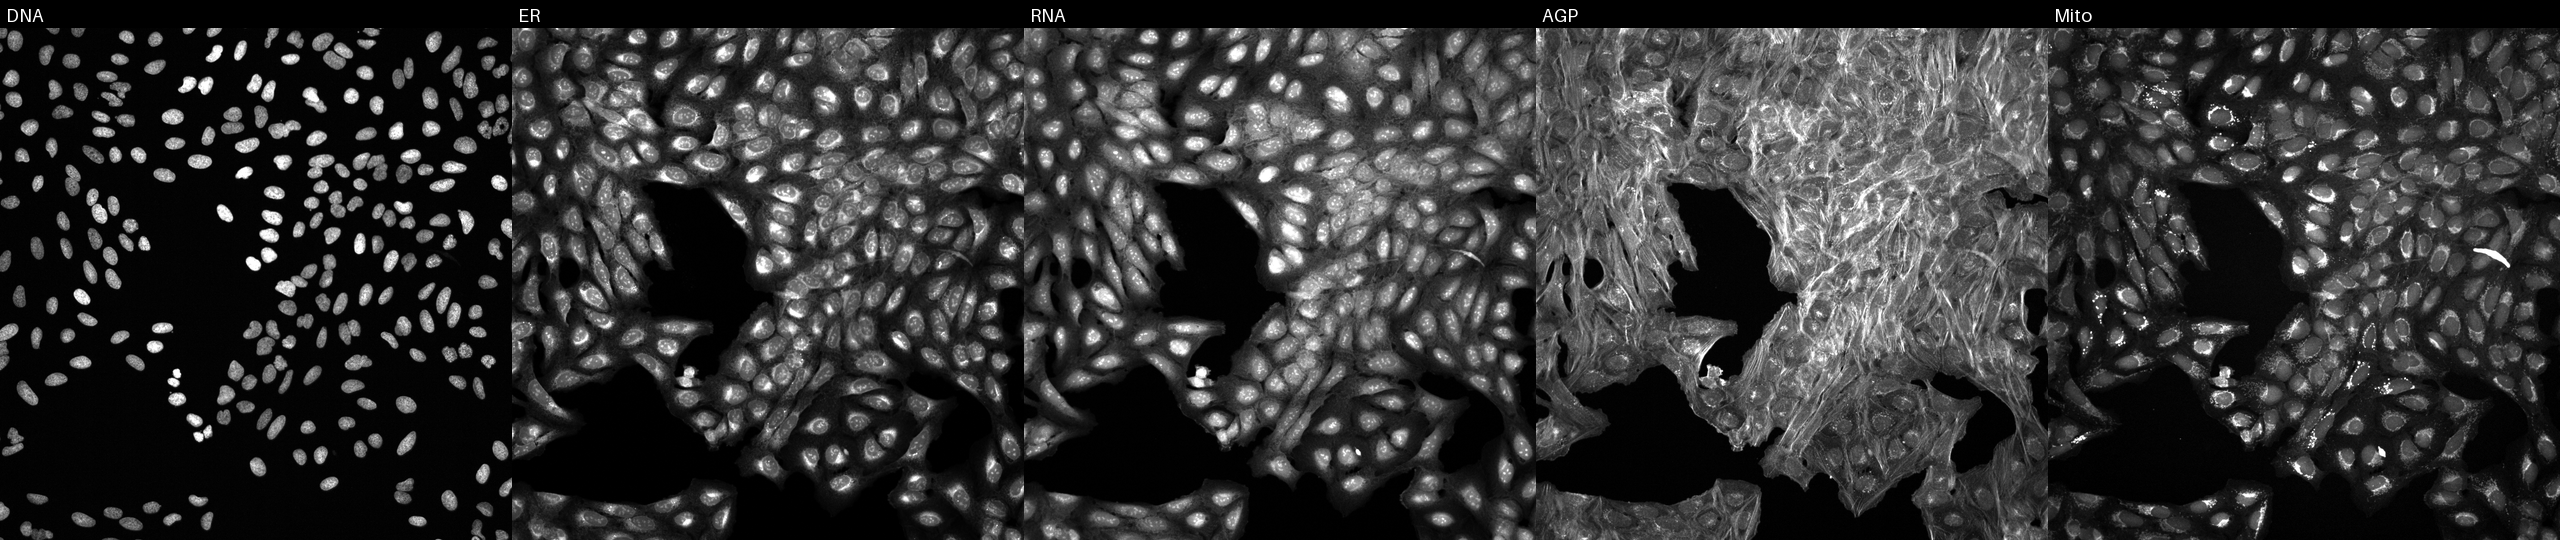
Channels (left→right): Hoechst 33342, concanavalin A, SYTO 14, phalloidin and WGA, MitoTracker. U2OS osteosarcoma cells exposed to a small-molecule compound (InChIKey MFDFERRIHVXMIY-UHFFFAOYSA-N) (JUMP id JCP2022_053734). Cell Painting assay, JUMP-CP dataset.